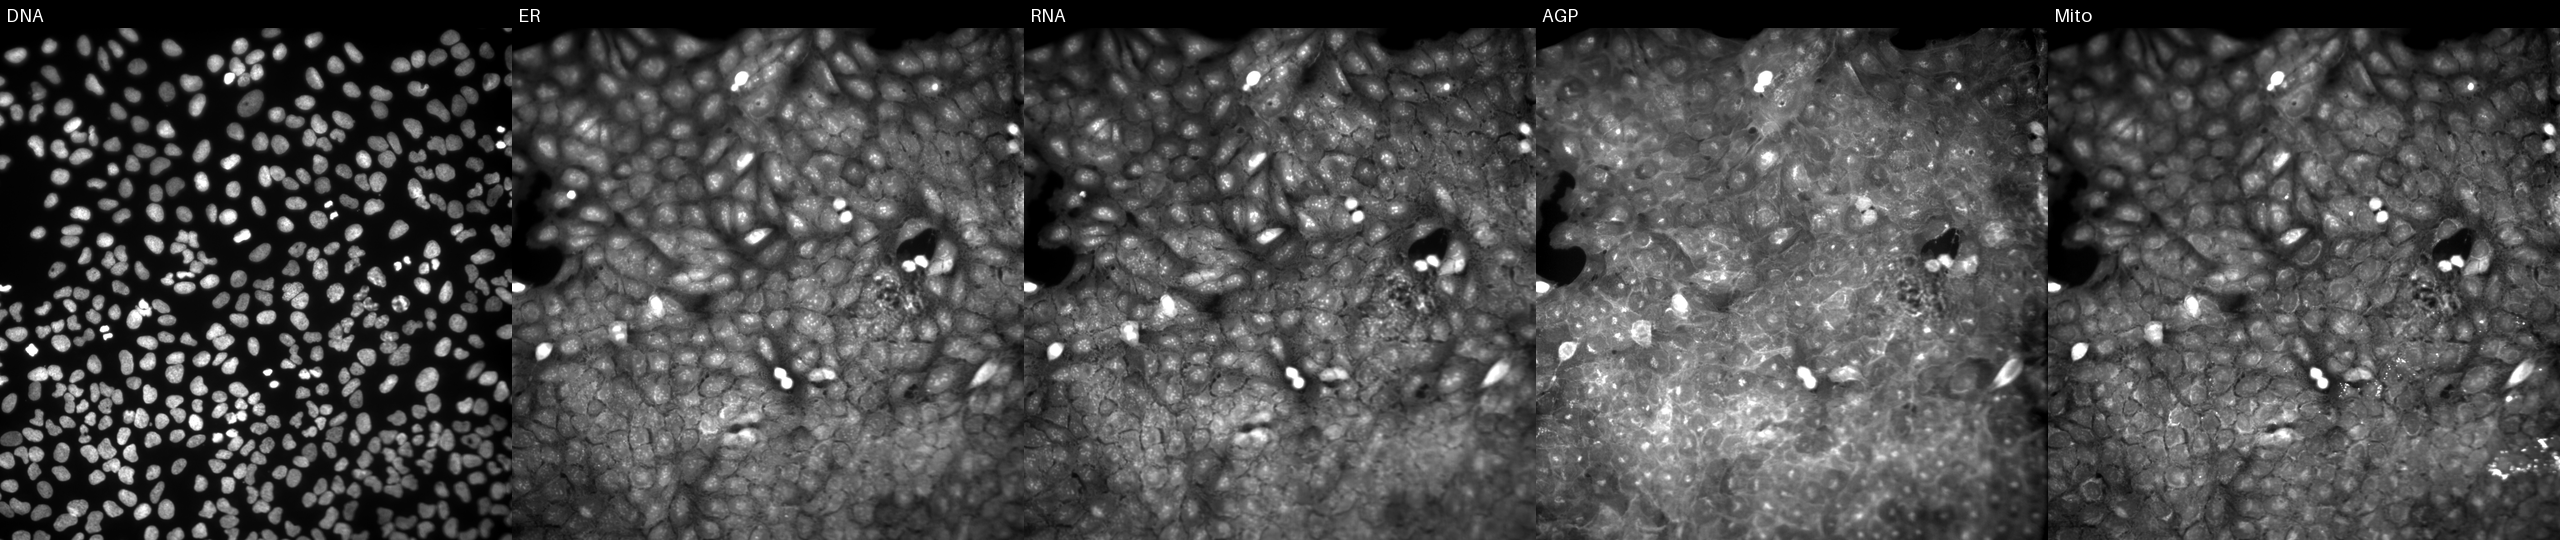
U2OS cells, Cell Painting assay, exposed to a small-molecule compound (InChIKey DGJLQBLHBYYACA-UHFFFAOYSA-N) [SMILES: O=C(CN1C(=O)c2ccccc2C1=O)Nc1ccccc1C(=O)NC1CCCCCC1] (JUMP id JCP2022_015760). From left to right: DNA, ER, RNA, AGP, and Mito. Each panel is percentile-stretched 16-bit fluorescence. Source 9, plate GR00003382, well AE40.